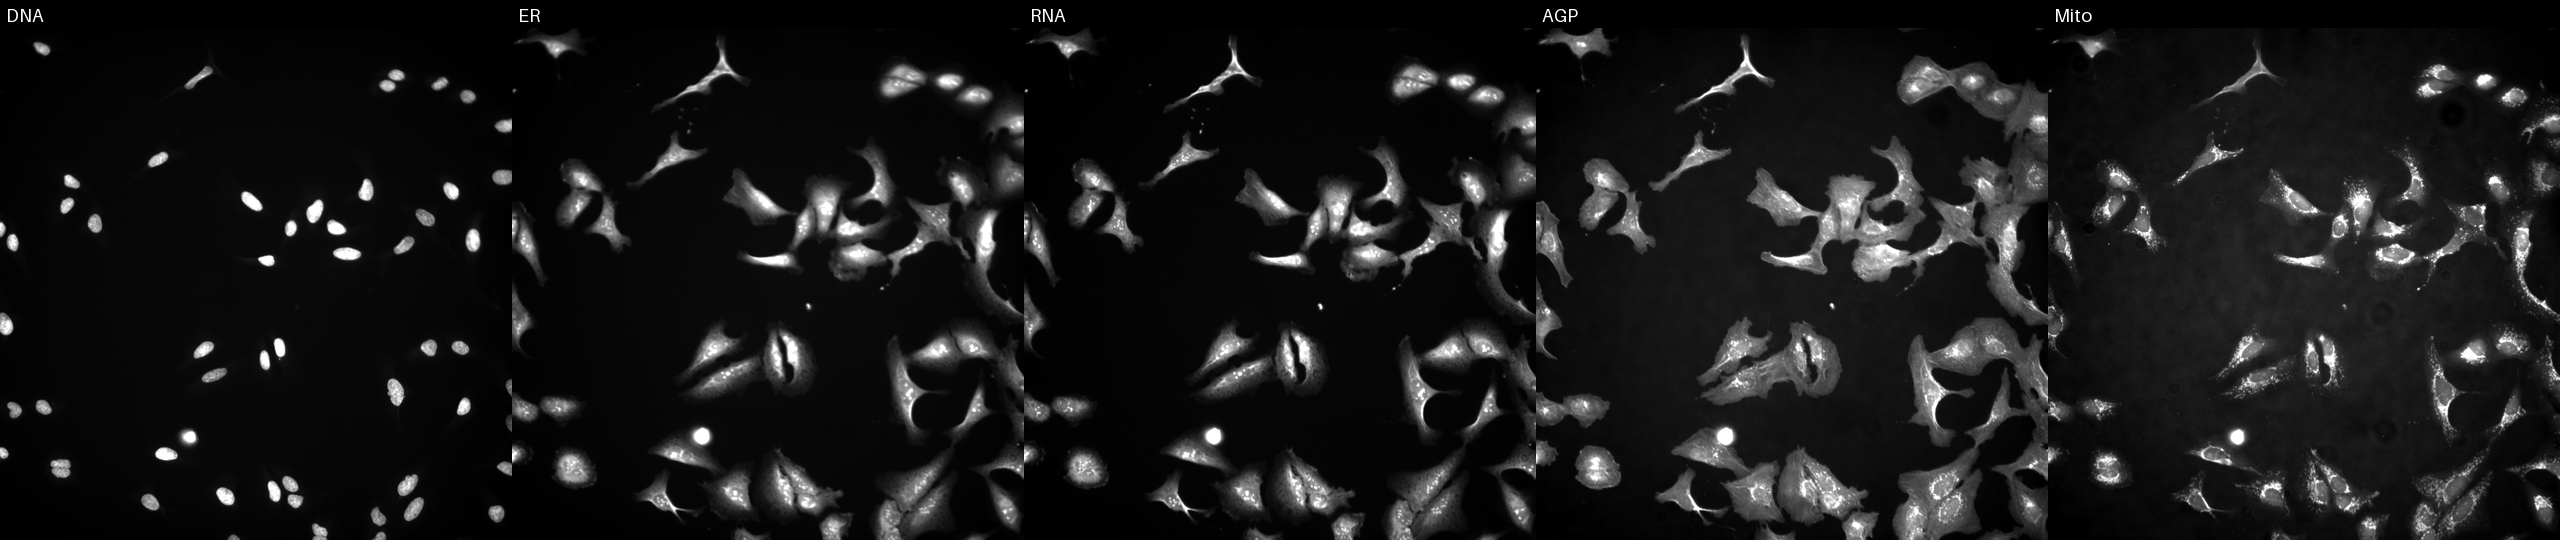
Panels show, left to right, Hoechst 33342, concanavalin A, SYTO 14, phalloidin and WGA, MitoTracker. U2OS osteosarcoma cells with MSL3 overexpressed (ORF). Cell Painting assay, JUMP-CP dataset.